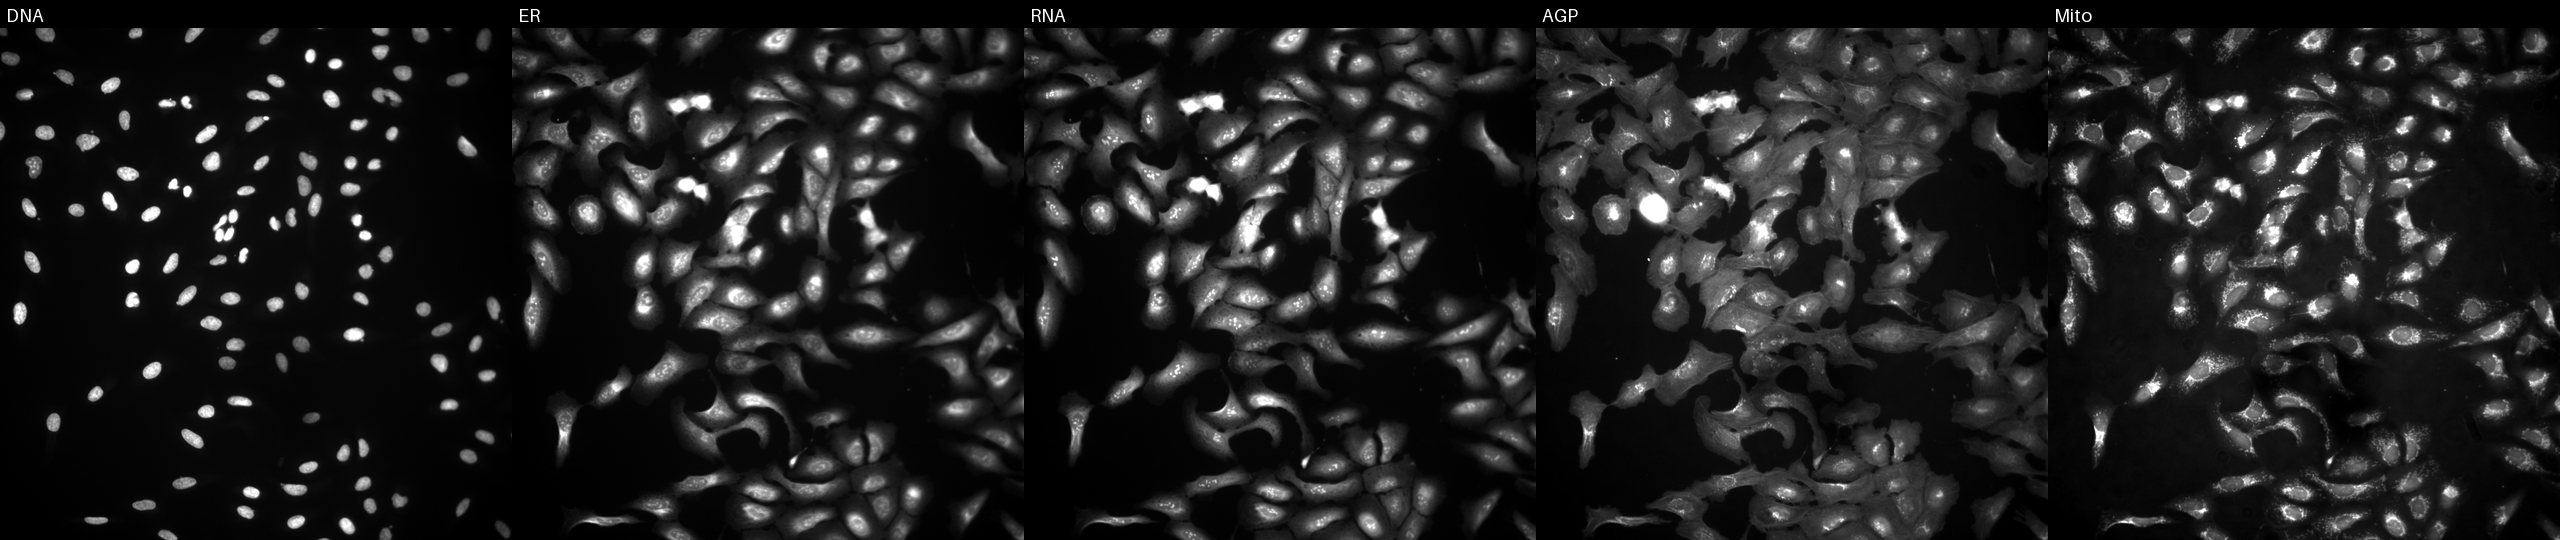
Five-channel Cell Painting image of U2OS cells transduced with an ORF construct for FBXO34 (JUMP id JCP2022_903290). Panels show, left to right, DNA (nuclei); ER (endoplasmic reticulum); RNA (nucleoli and cytoplasmic RNA); AGP (actin cytoskeleton, Golgi, and plasma membrane); Mito (mitochondria). Source 4, plate BR00124790, well K22.